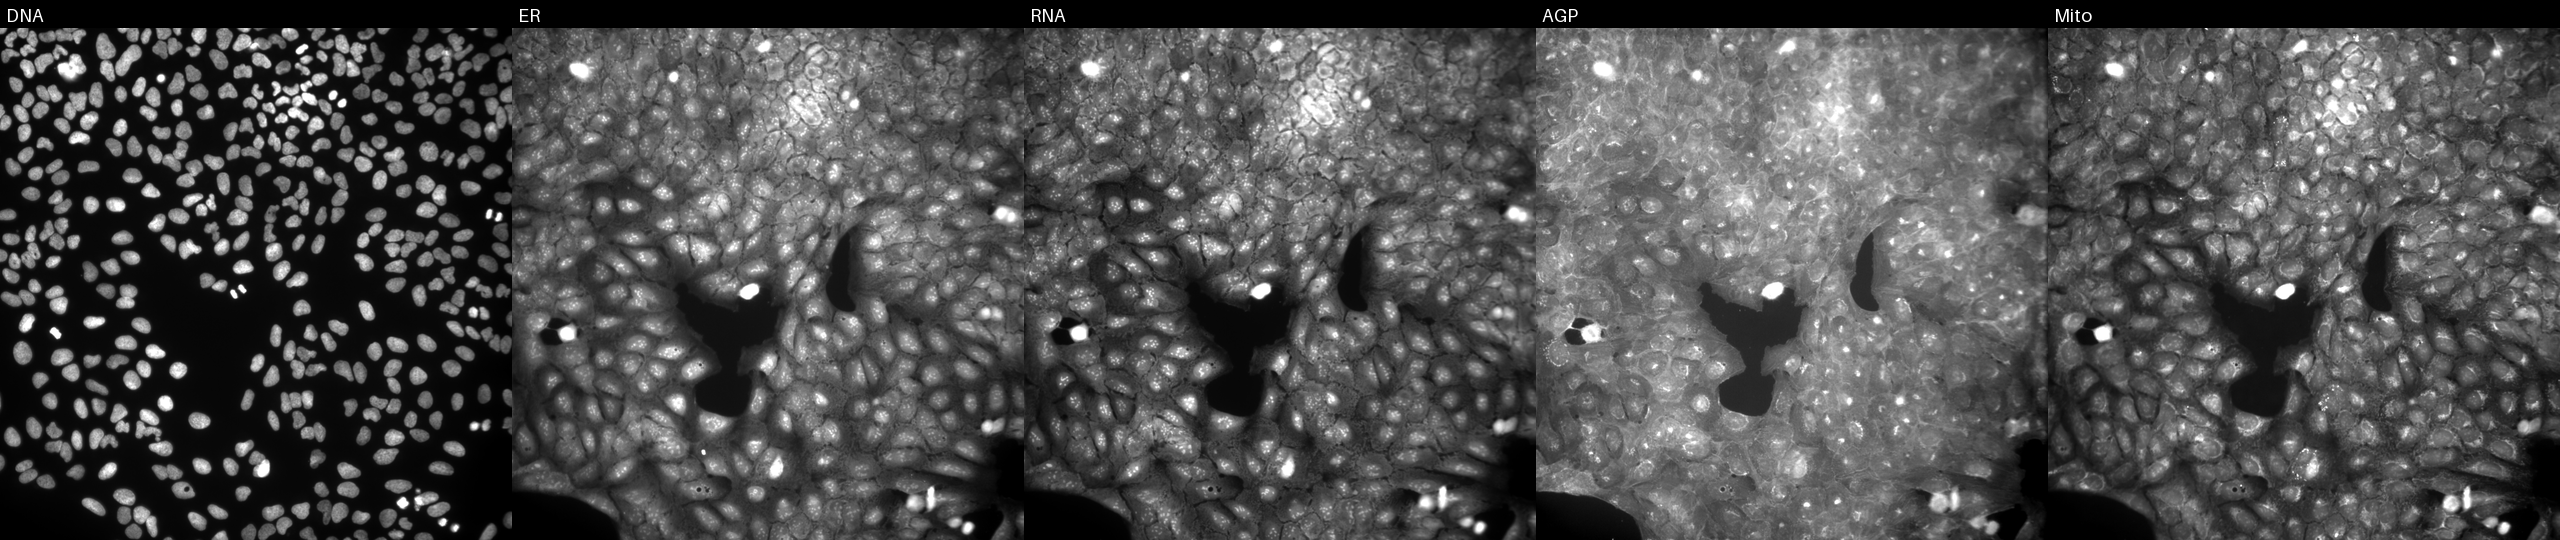
JUMP Cell Painting — COMPOUND plate. U2OS cells treated with a small-molecule compound (InChIKey RCVCXRNSPZXFGQ-UHFFFAOYSA-N). Panels show, left to right, DNA, ER, RNA, AGP, and Mito.